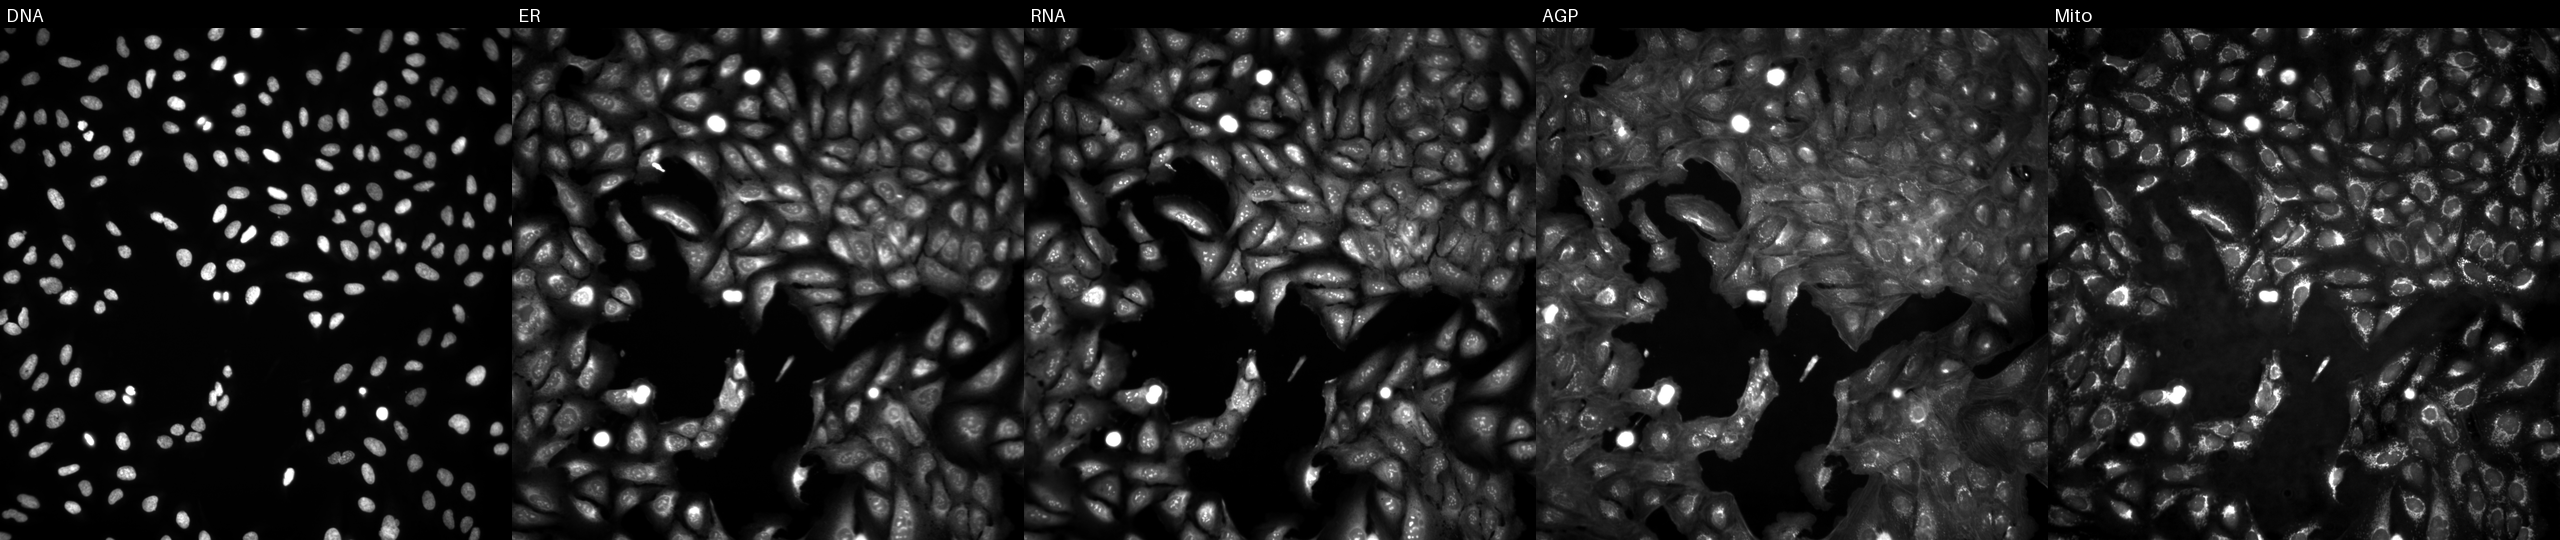
JUMP Cell Painting — ORF plate. U2OS cells in an empty control well (no perturbation). From left to right: Hoechst 33342, concanavalin A, SYTO 14, phalloidin and WGA, MitoTracker. Source 4, plate BR00124793, well C20.